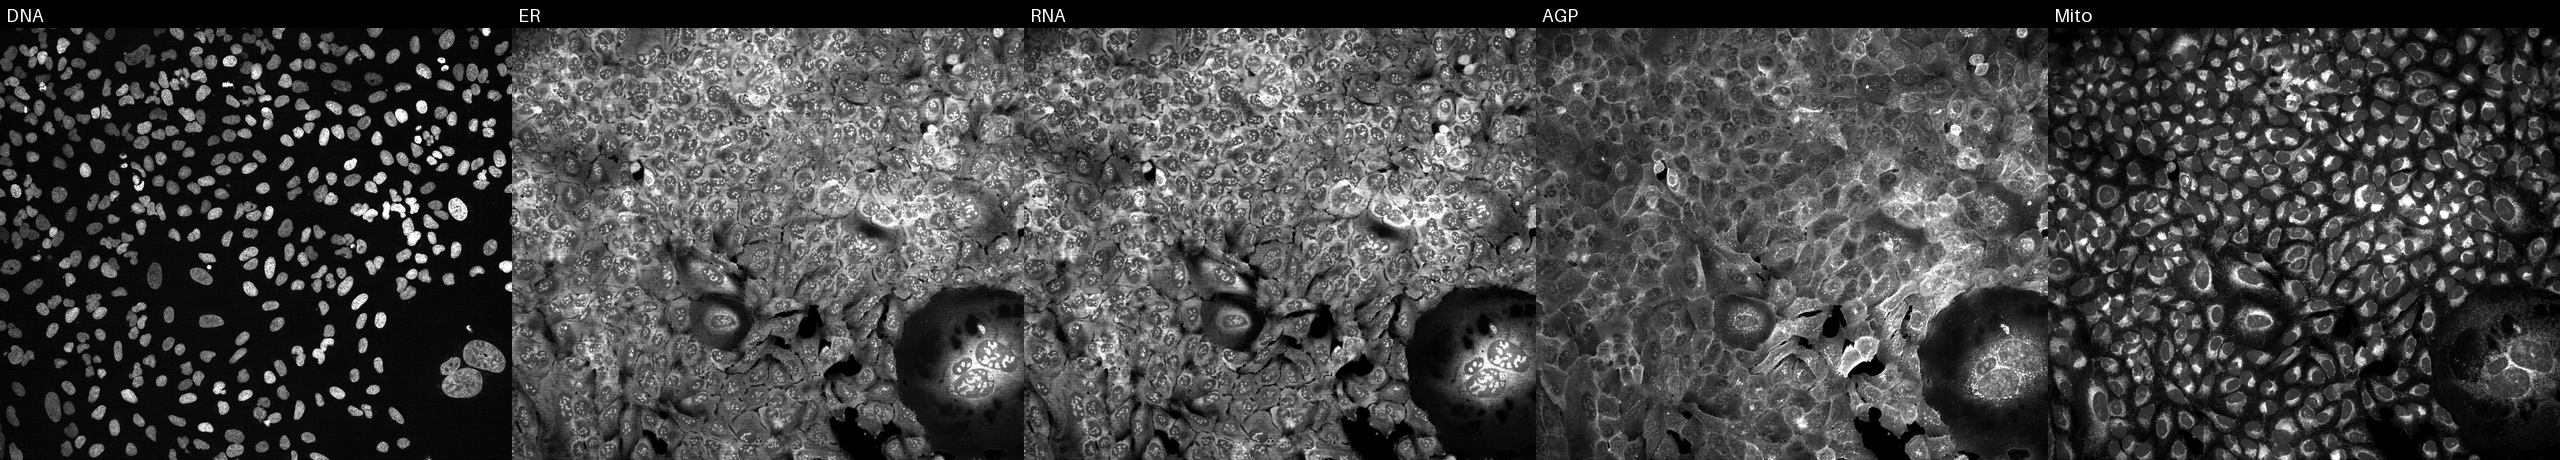
Channels (left→right): Hoechst 33342, concanavalin A, SYTO 14, phalloidin and WGA, MitoTracker. U2OS osteosarcoma cells CRISPR-edited to disrupt KLK7. Cell Painting assay, JUMP-CP dataset. Source 13, plate CP-CC9-R6-19, well G10.